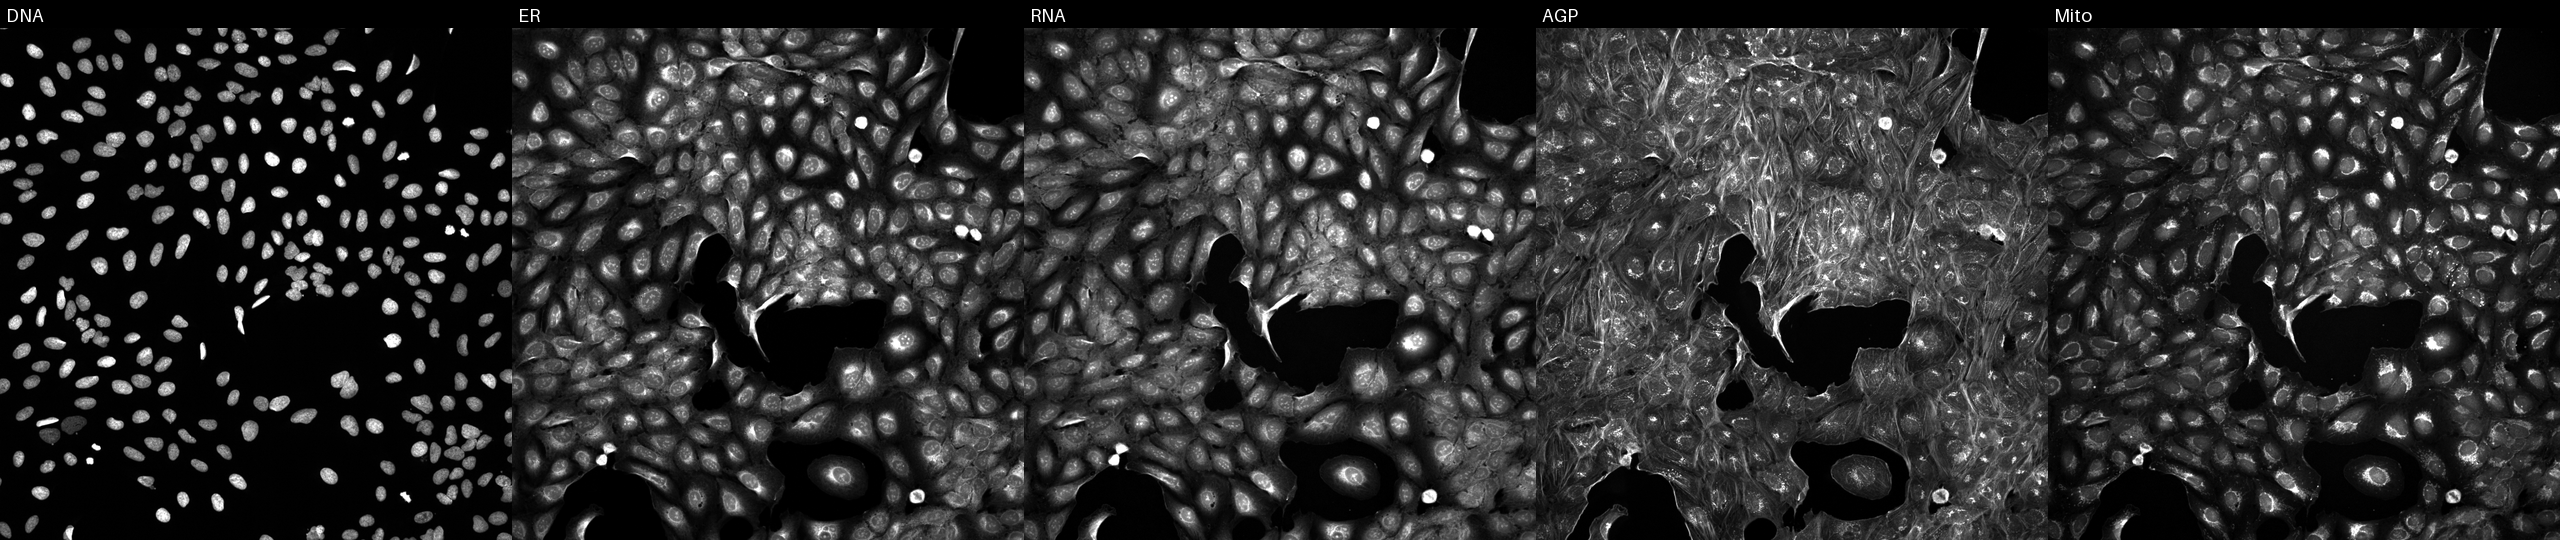
Five-channel Cell Painting image of U2OS cells exposed to a small-molecule compound (InChIKey XXRCUYVCPSWGCC-UHFFFAOYSA-N) [SMILES: CCOC(=O)C(C)=O]. The five panels, left to right, show Hoechst 33342, concanavalin A, SYTO 14, phalloidin and WGA, MitoTracker.